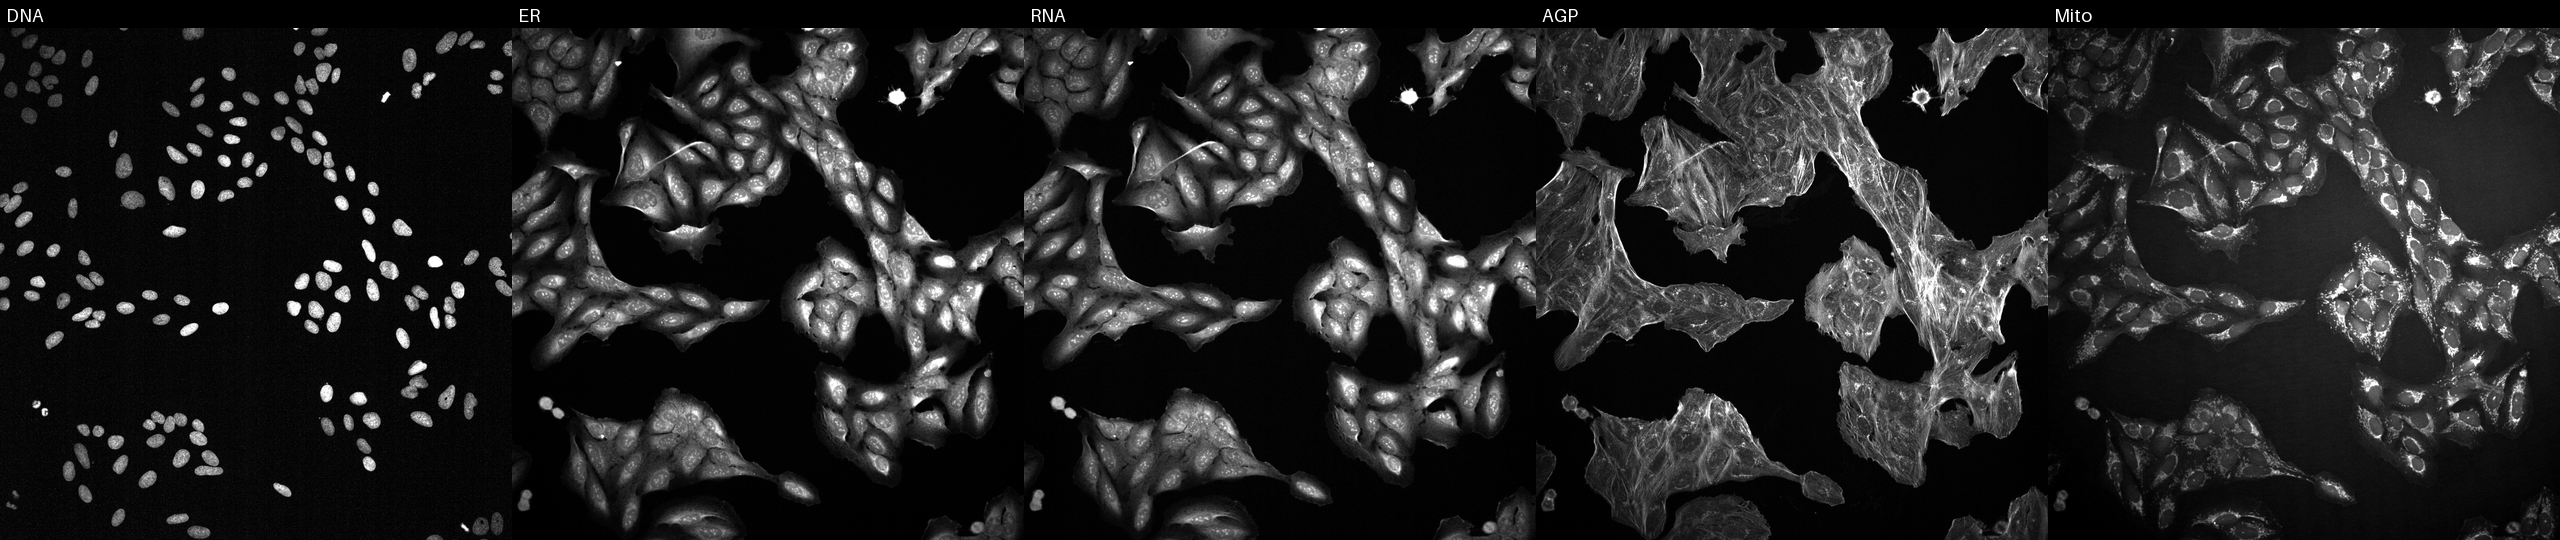
JUMP Cell Painting — TARGET2 plate. U2OS cells exposed to a small-molecule compound (InChIKey ZZZRUAITSXLWBH-UHFFFAOYSA-N) (JUMP id JCP2022_116749). Panels show, left to right, Hoechst 33342, concanavalin A, SYTO 14, phalloidin and WGA, MitoTracker. Source 2, plate 1053599503, well L07.